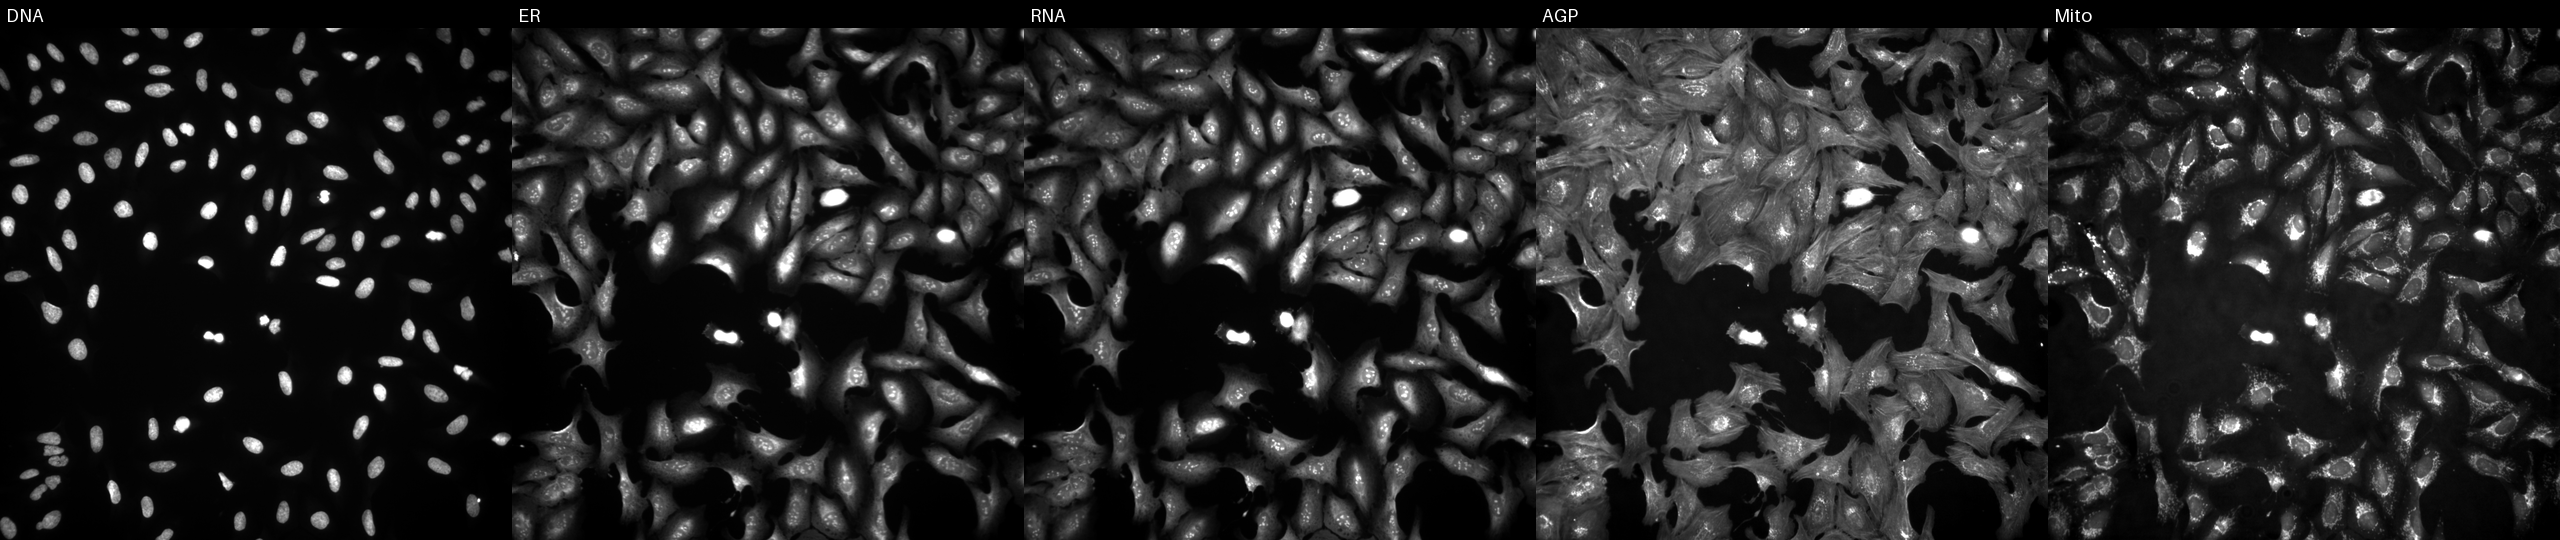
Five-channel Cell Painting image of U2OS cells transduced with an ORF construct for ANKRD10 (JUMP id JCP2022_911408). From left to right: Hoechst 33342, concanavalin A, SYTO 14, phalloidin and WGA, MitoTracker.